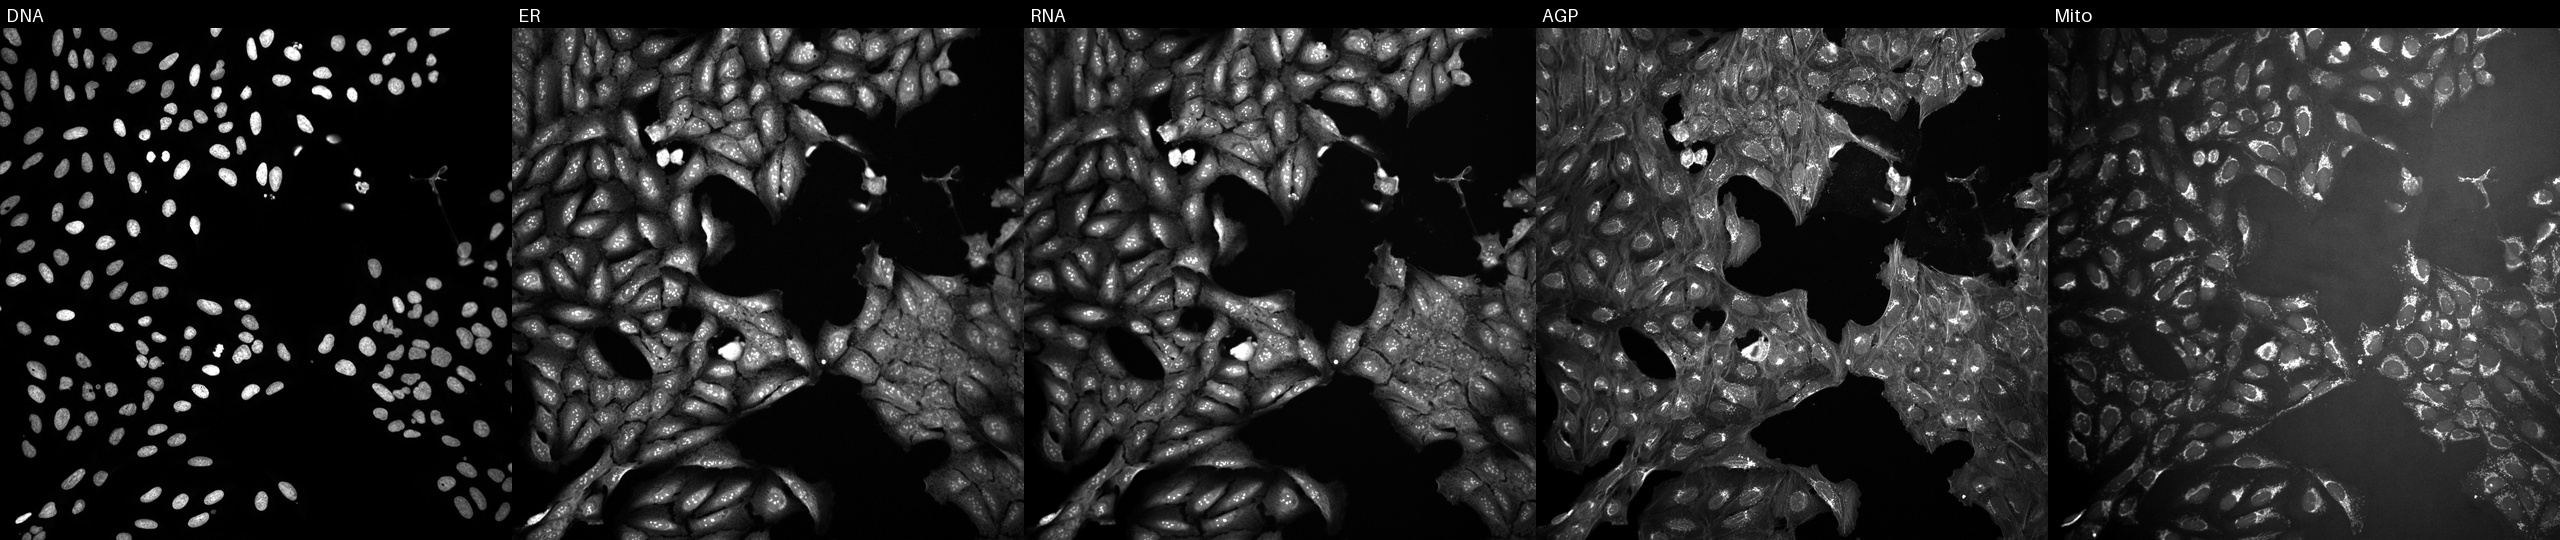
High-content fluorescence microscopy (Cell Painting). Cell line: U2OS. Perturbation: exposed to a small-molecule compound (InChIKey FHESLGVDQXHRDY-UHFFFAOYSA-N) (JUMP id JCP2022_020628). Panels show, left to right, Hoechst 33342, concanavalin A, SYTO 14, phalloidin and WGA, MitoTracker.